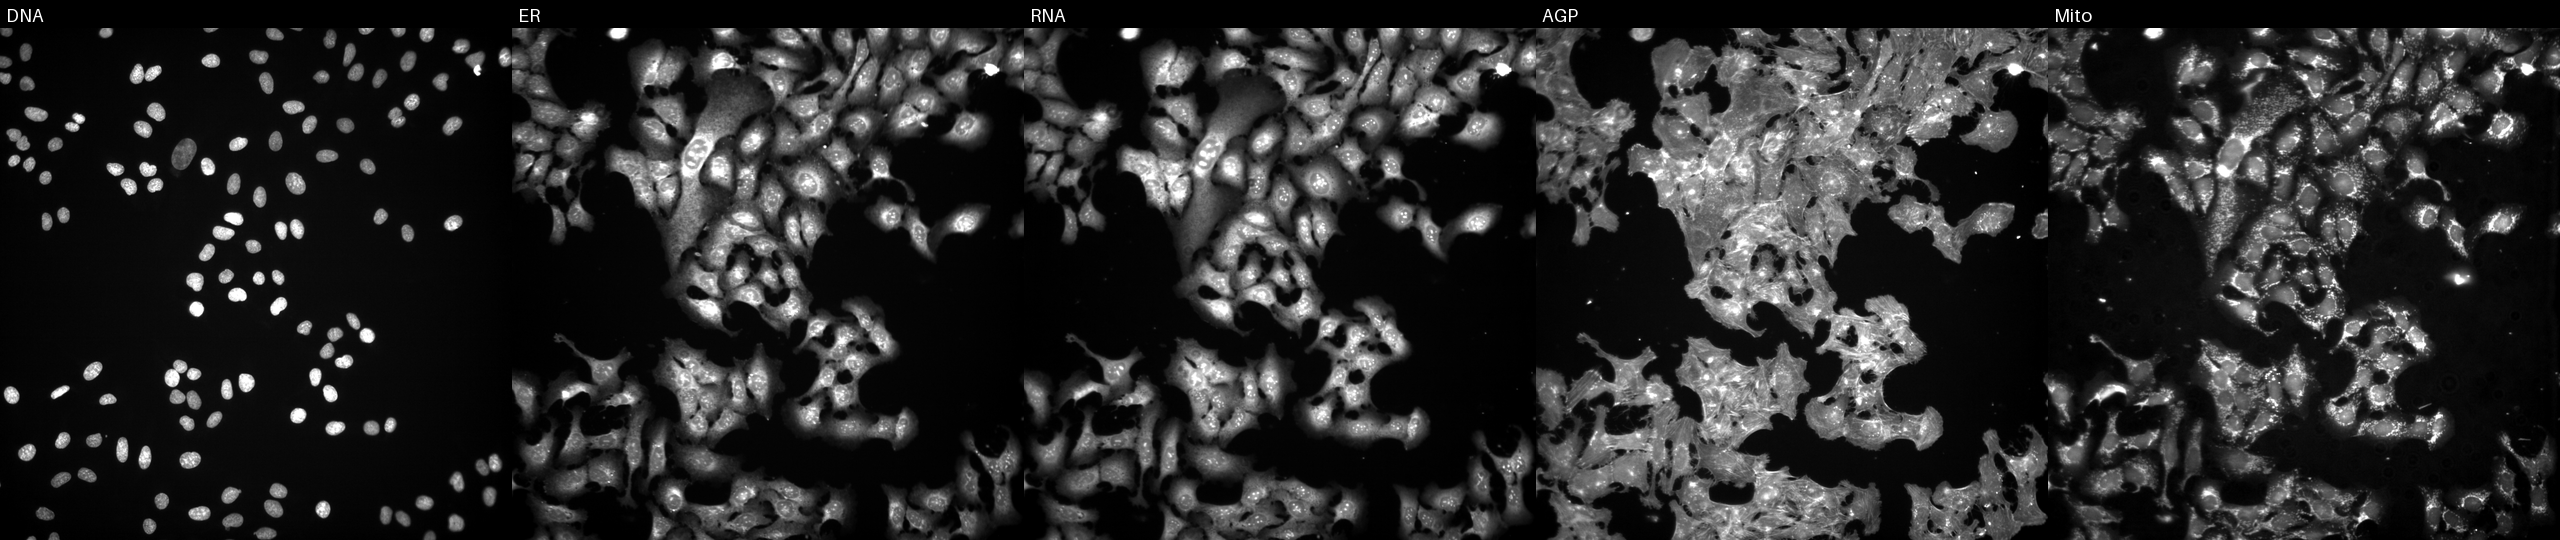
This image strip shows the five Cell Painting channels for a single field of U2OS cells treated with FK-866 (positive-control compound) (JUMP id JCP2022_046054). Channels (left→right): DNA, ER, RNA, AGP, and Mito.